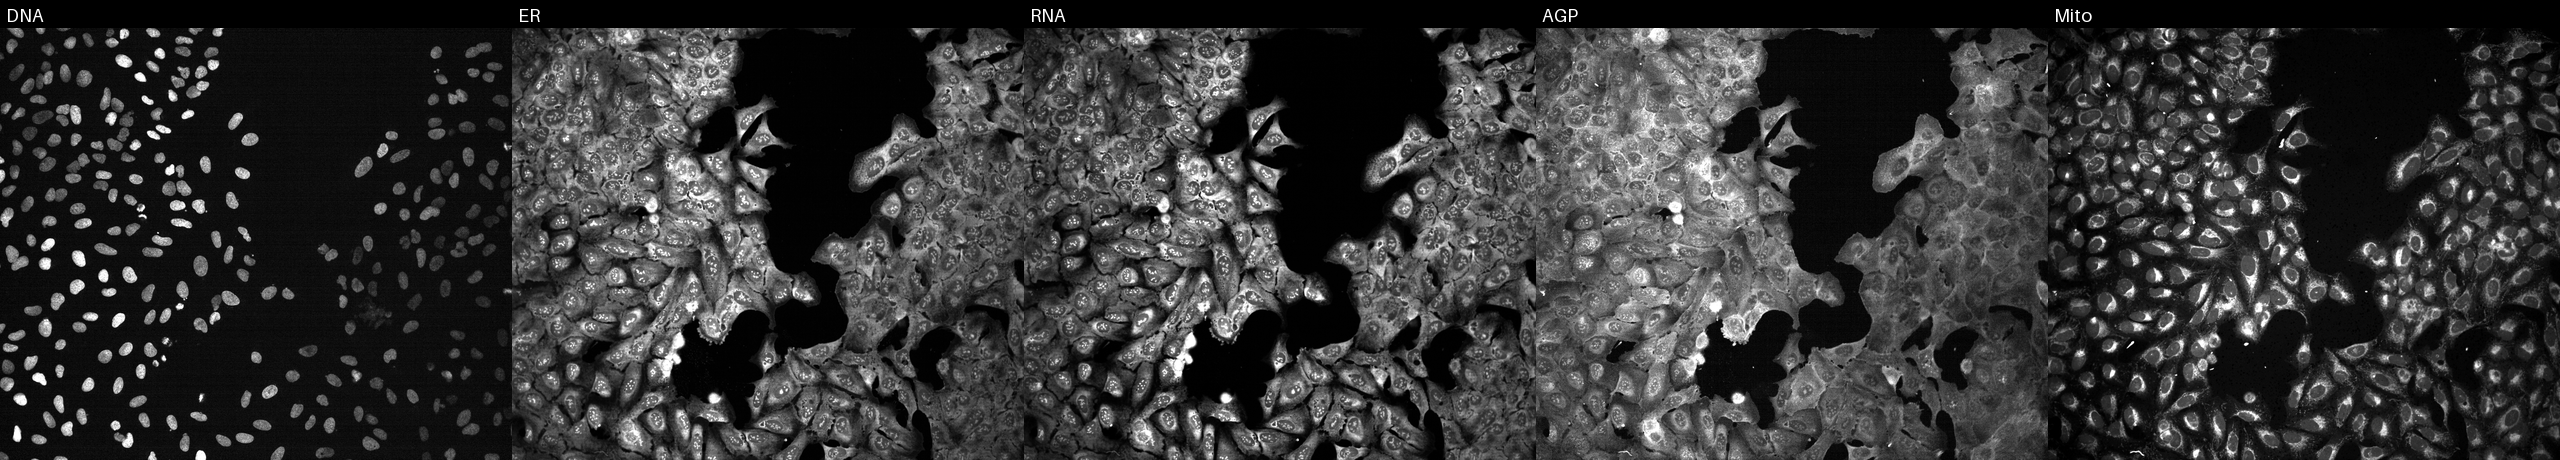
This image strip shows the five Cell Painting channels for a single field of U2OS cells following CRISPR knockout of DHRS4. From left to right: DNA (nuclei); ER (endoplasmic reticulum); RNA (nucleoli and cytoplasmic RNA); AGP (actin cytoskeleton, Golgi, and plasma membrane); Mito (mitochondria). Source 13, plate CP-CC9-R3-01, well H20.